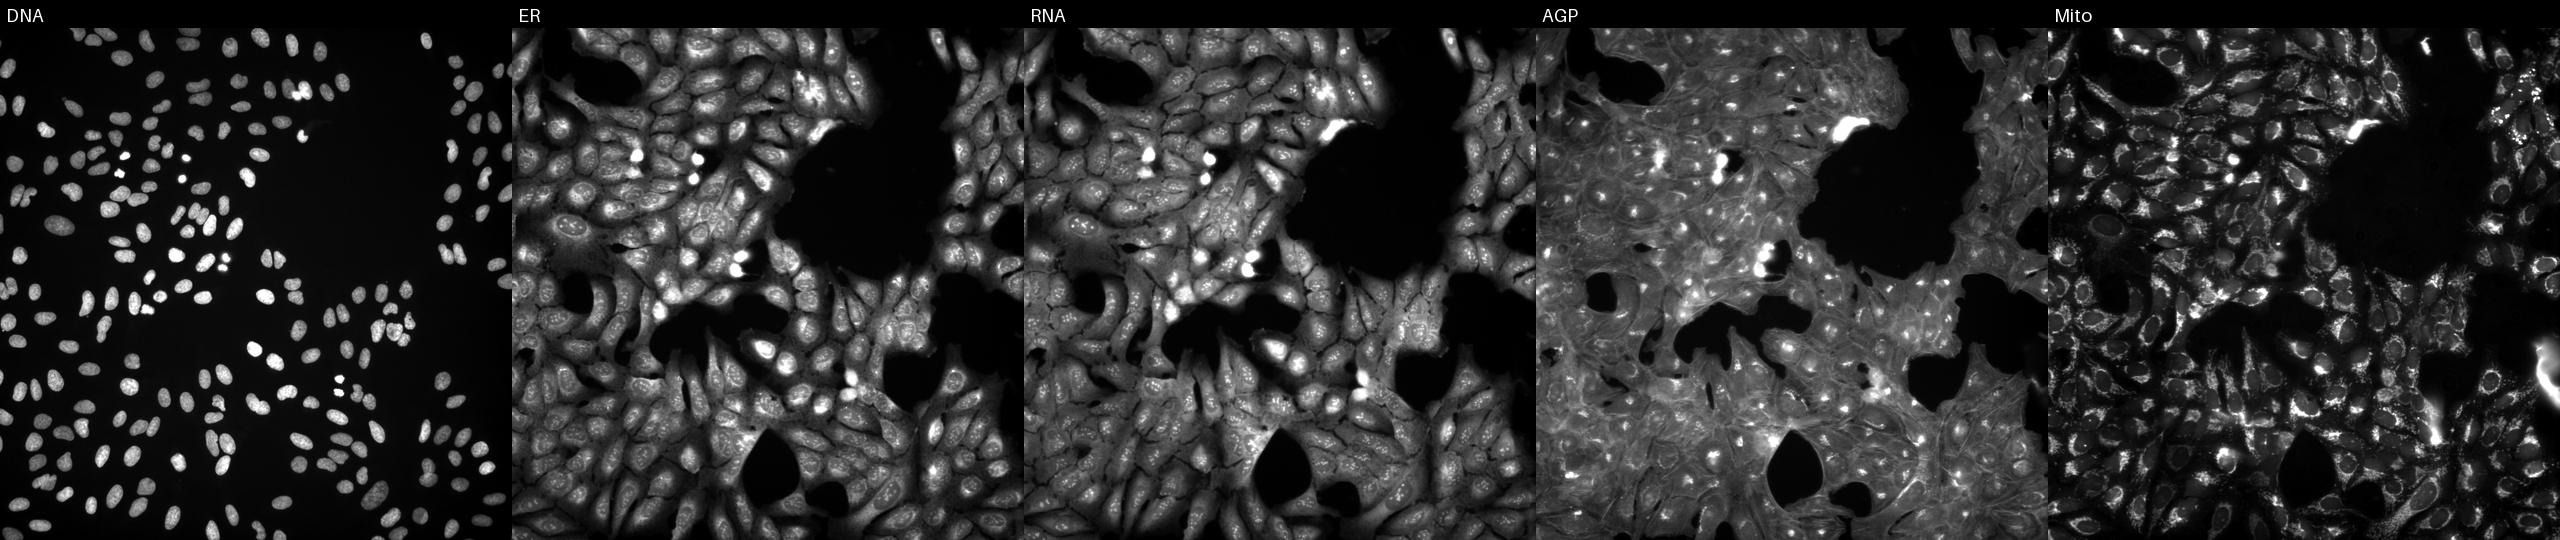
From left to right: DNA, ER, RNA, AGP, and Mito. U2OS osteosarcoma cells treated with a small-molecule compound (InChIKey ICBSLSGMOTUPAX-UHFFFAOYSA-N) (JUMP id JCP2022_034130). Cell Painting assay, JUMP-CP dataset.